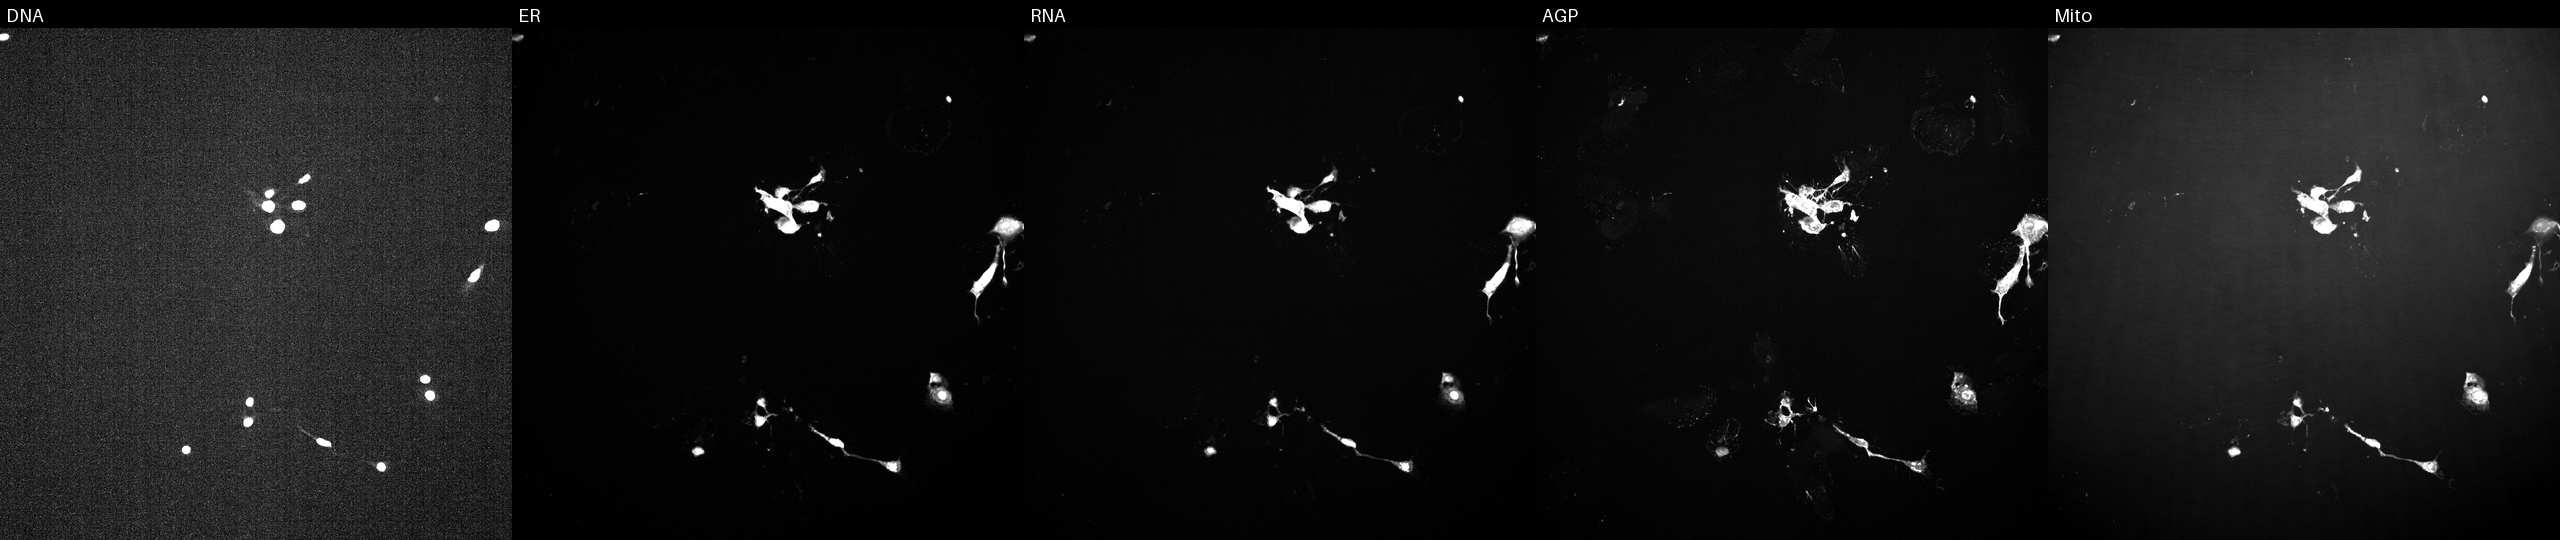
This image strip shows the five Cell Painting channels for a single field of U2OS cells perturbed with a small-molecule compound (JUMP id JCP2022_018280). From left to right: Hoechst 33342, concanavalin A, SYTO 14, phalloidin and WGA, MitoTracker.